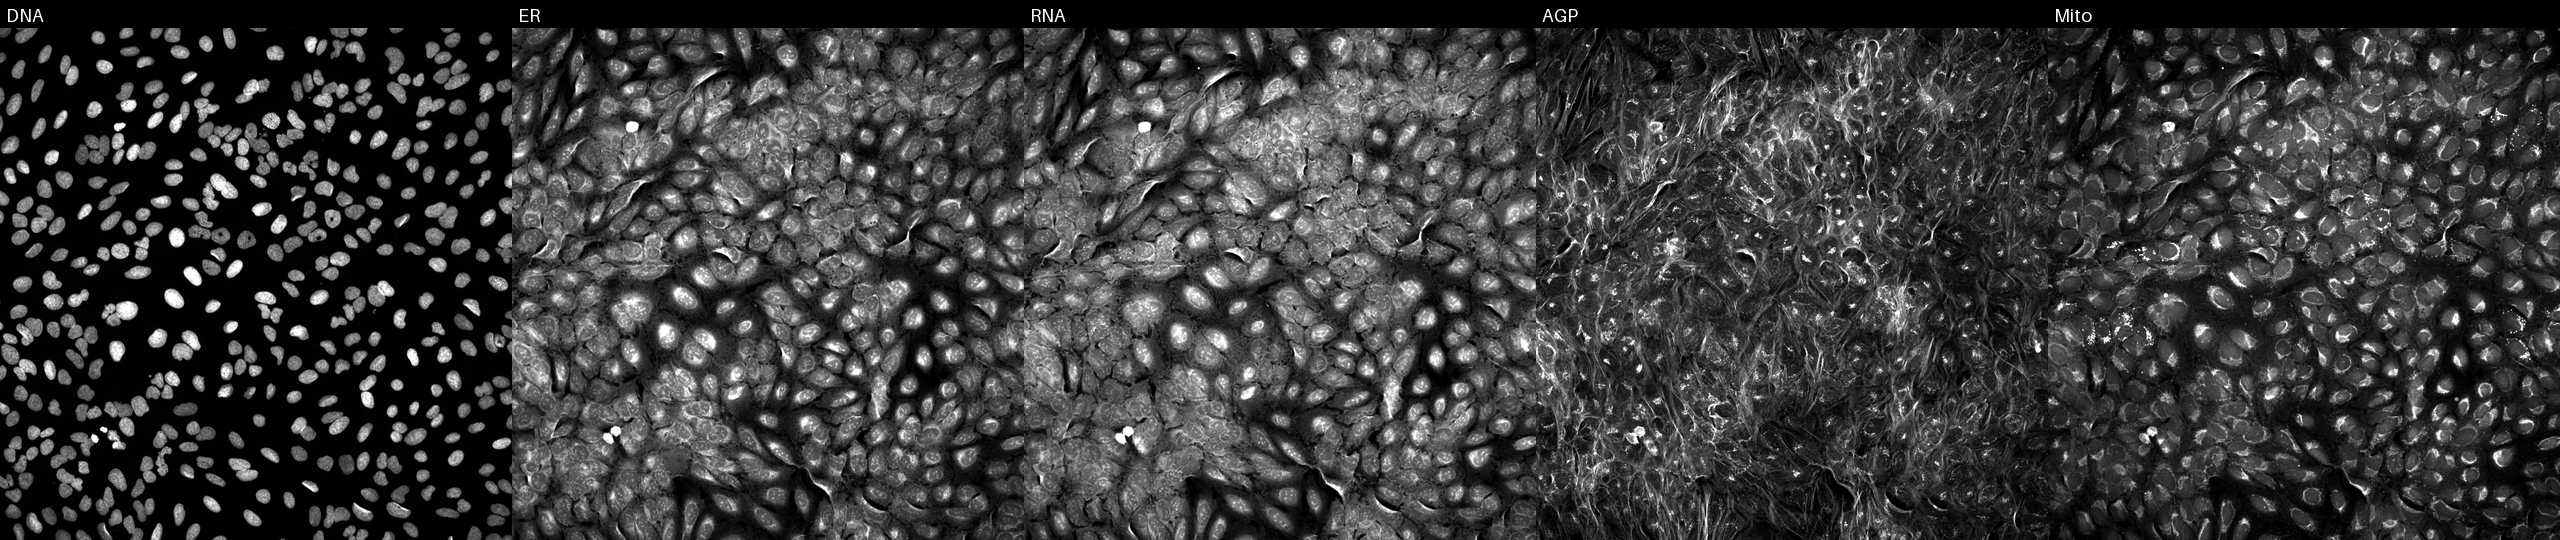
The five panels, left to right, show DNA, ER, RNA, AGP, and Mito. U2OS osteosarcoma cells treated with DMSO vehicle only (negative control). Cell Painting assay, JUMP-CP dataset.